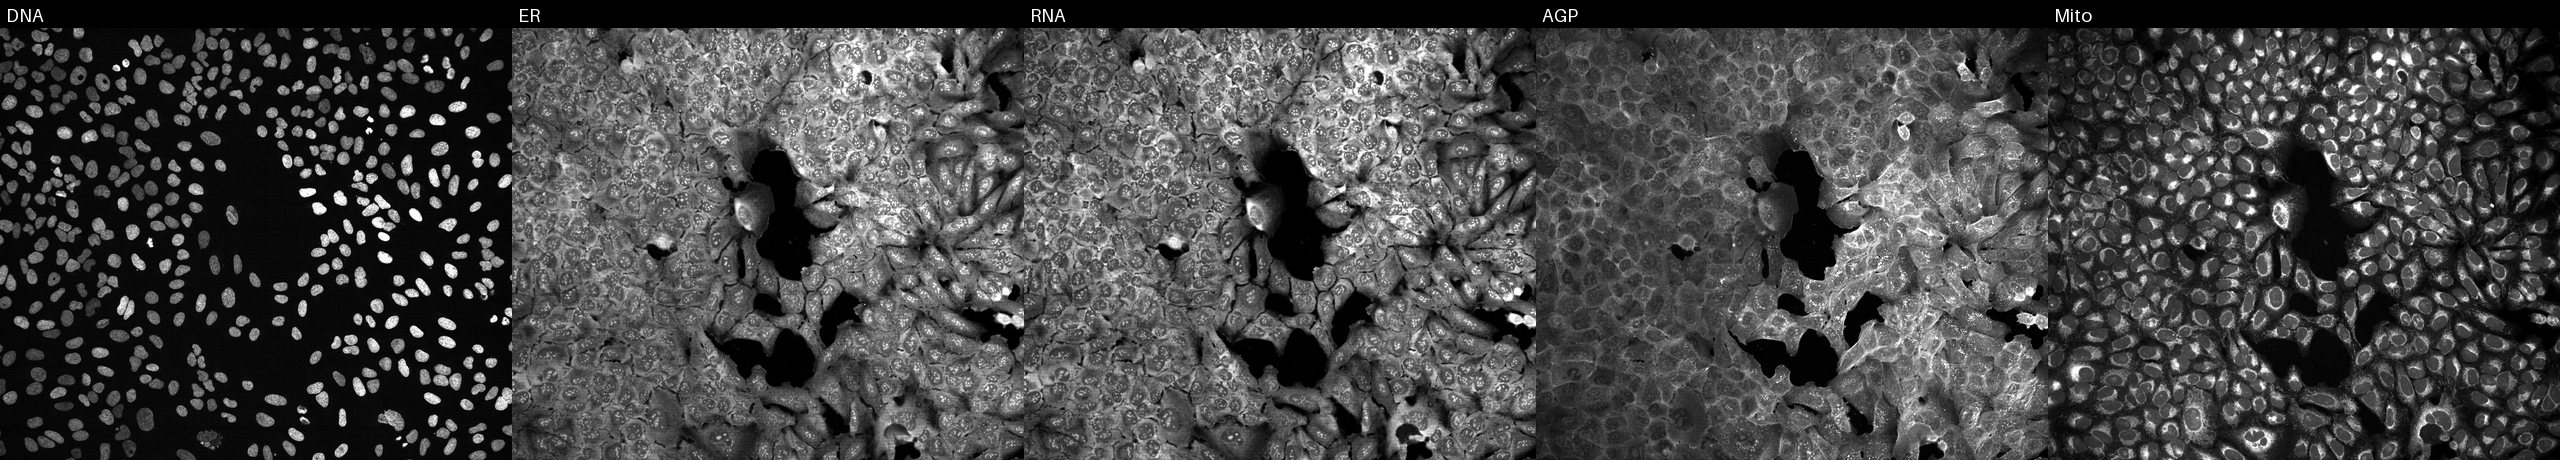
This image strip shows the five Cell Painting channels for a single field of U2OS cells CRISPR-edited to disrupt SUPT16H. Channels (left→right): Hoechst 33342, concanavalin A, SYTO 14, phalloidin and WGA, MitoTracker.